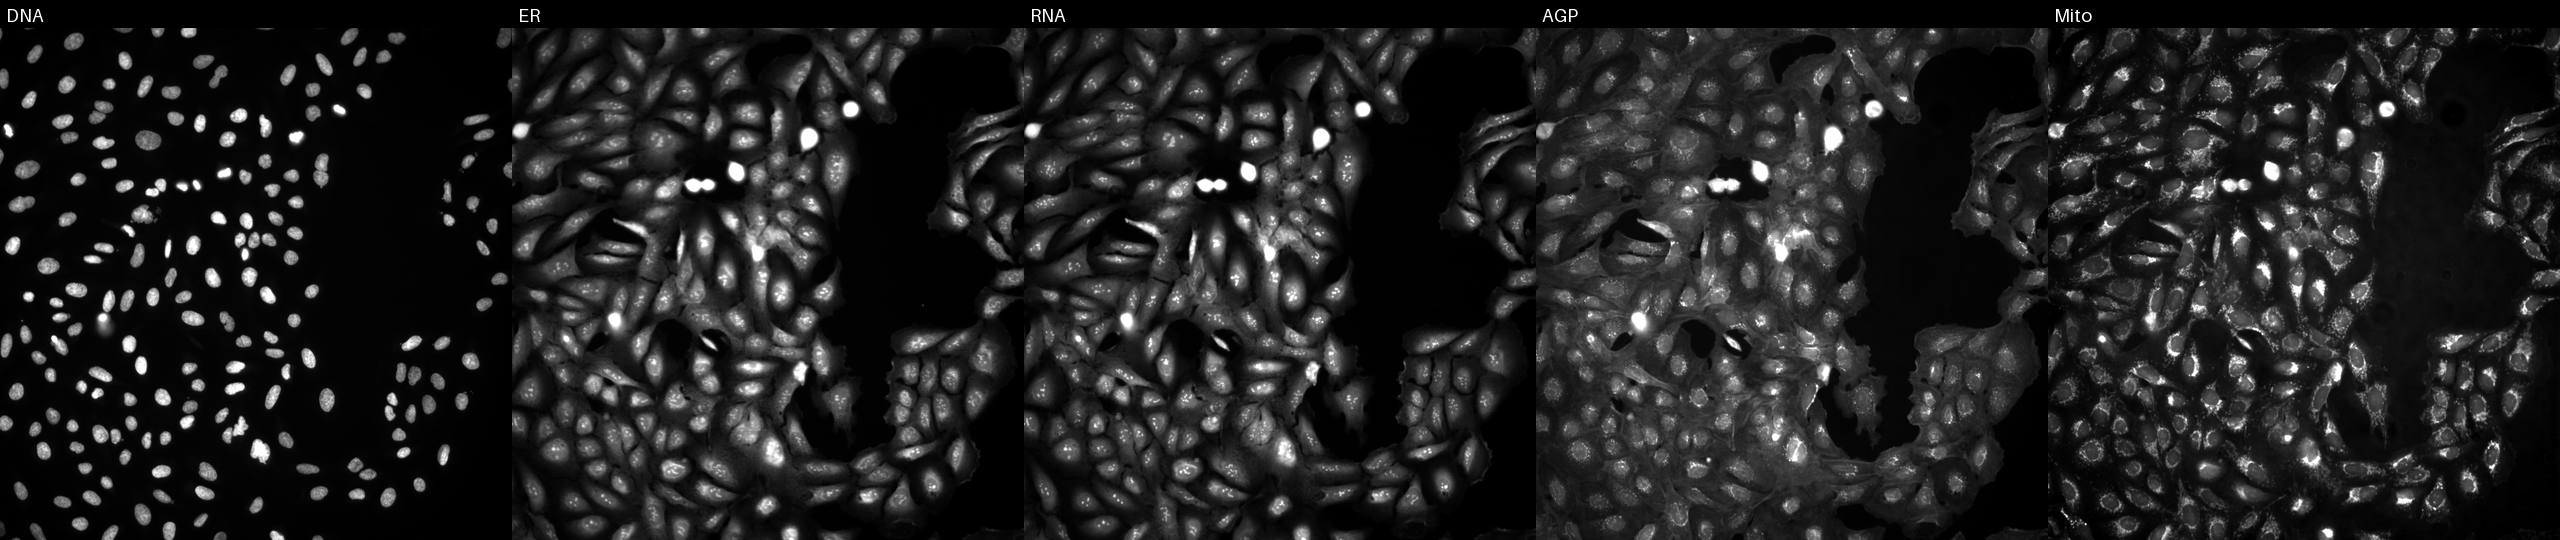
Five-channel Cell Painting image of U2OS cells in an empty control well (no perturbation) (JUMP id JCP2022_999999). From left to right: Hoechst 33342, concanavalin A, SYTO 14, phalloidin and WGA, MitoTracker. Source 4, plate BR00124793, well K01.